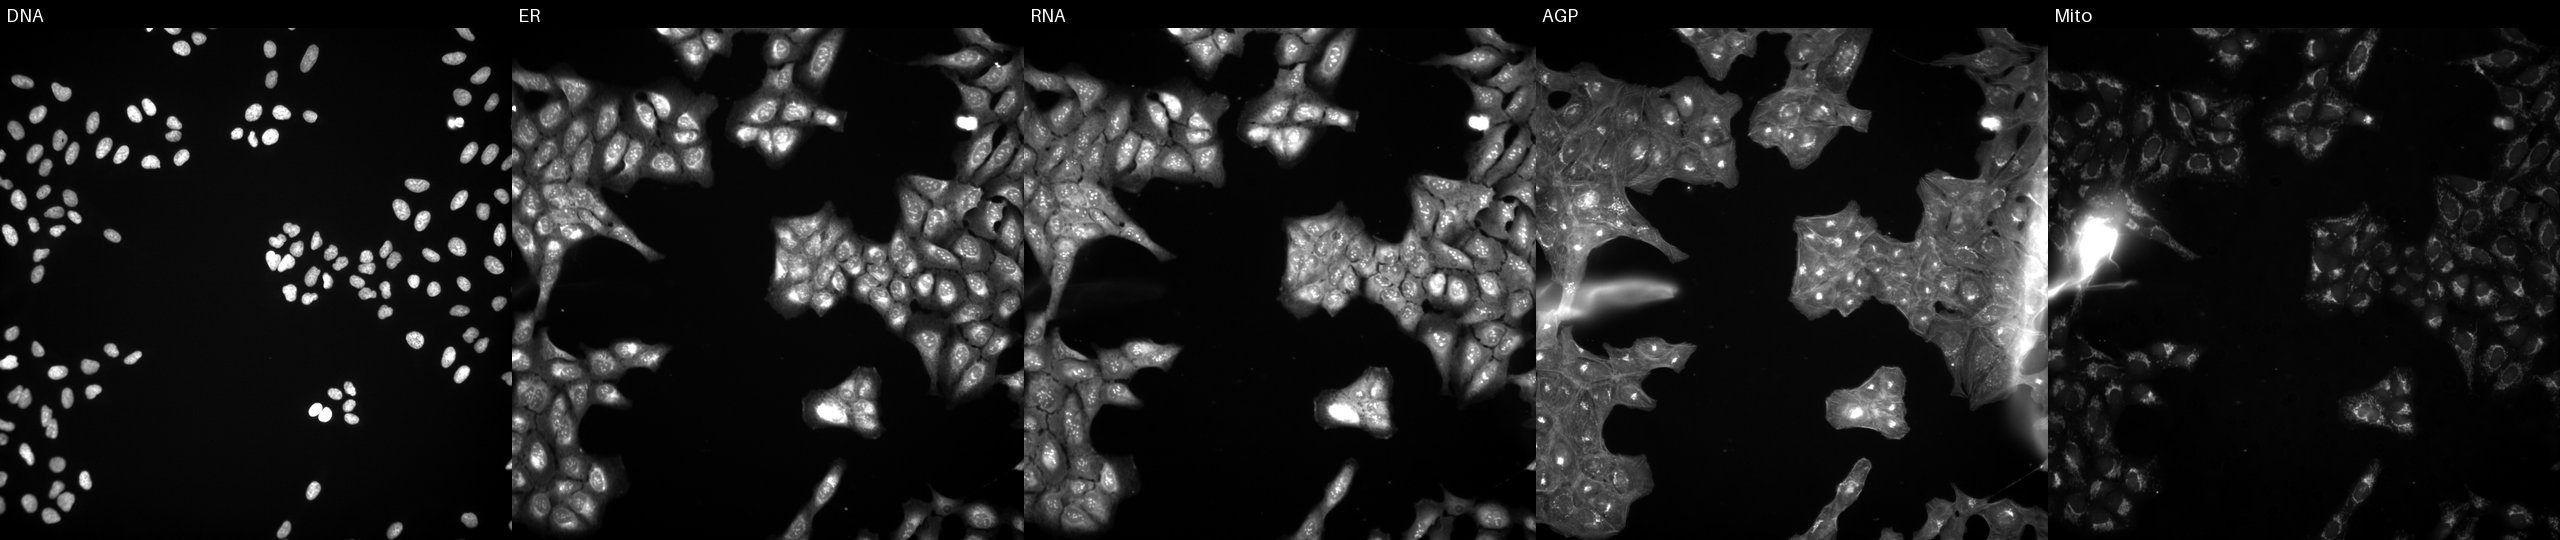
This image strip shows the five Cell Painting channels for a single field of U2OS cells perturbed with a small-molecule compound (InChIKey QESQGTFWEQMCMH-UHFFFAOYSA-N). Channels (left→right): DNA (nuclei); ER (endoplasmic reticulum); RNA (nucleoli and cytoplasmic RNA); AGP (actin cytoskeleton, Golgi, and plasma membrane); Mito (mitochondria).